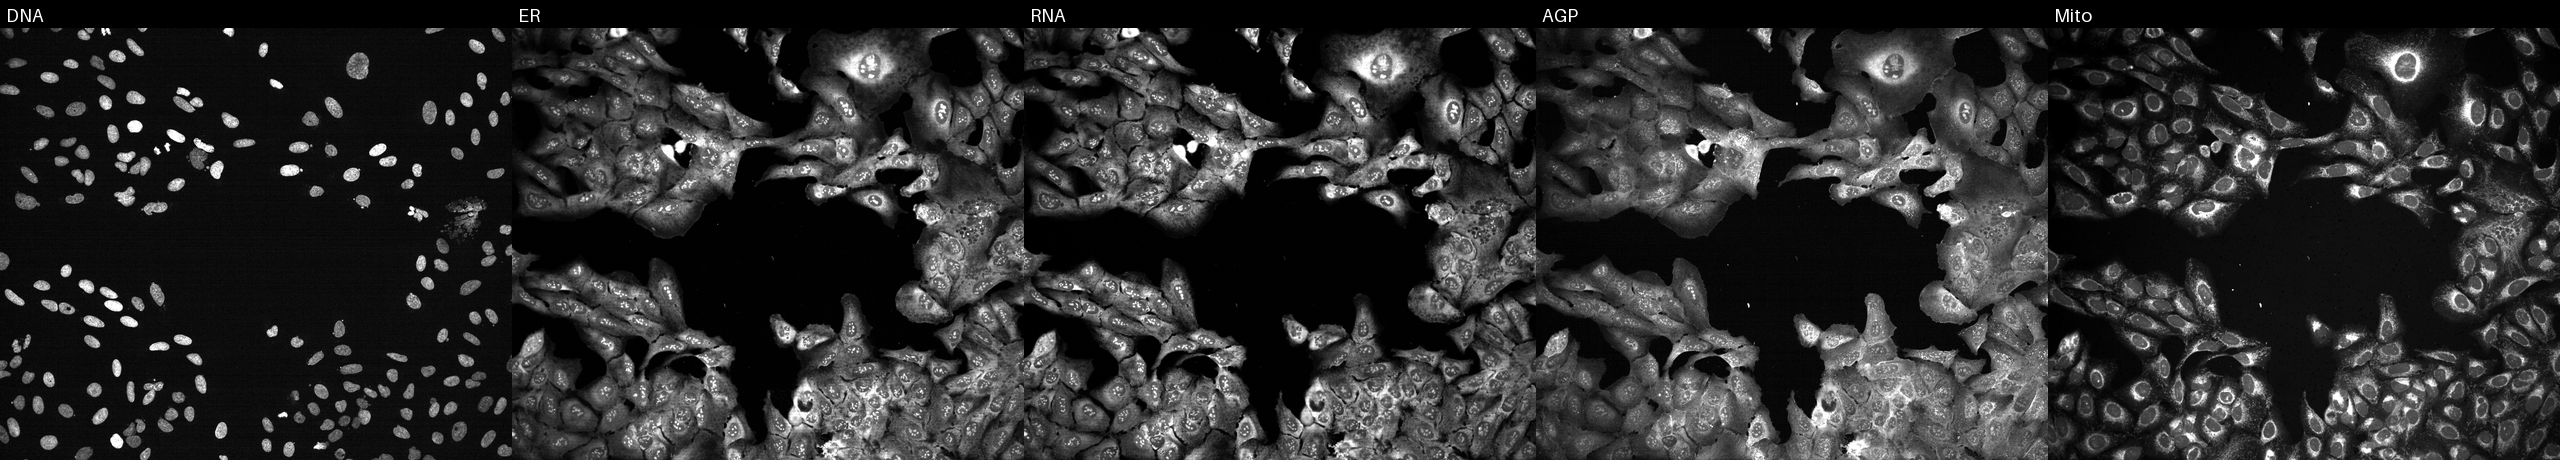
From left to right: Hoechst 33342, concanavalin A, SYTO 14, phalloidin and WGA, MitoTracker. U2OS osteosarcoma cells CRISPR-edited to disrupt MYH6 (JUMP id JCP2022_804367). Cell Painting assay, JUMP-CP dataset. Source 13, plate CP-CC9-R4-03, well K19.